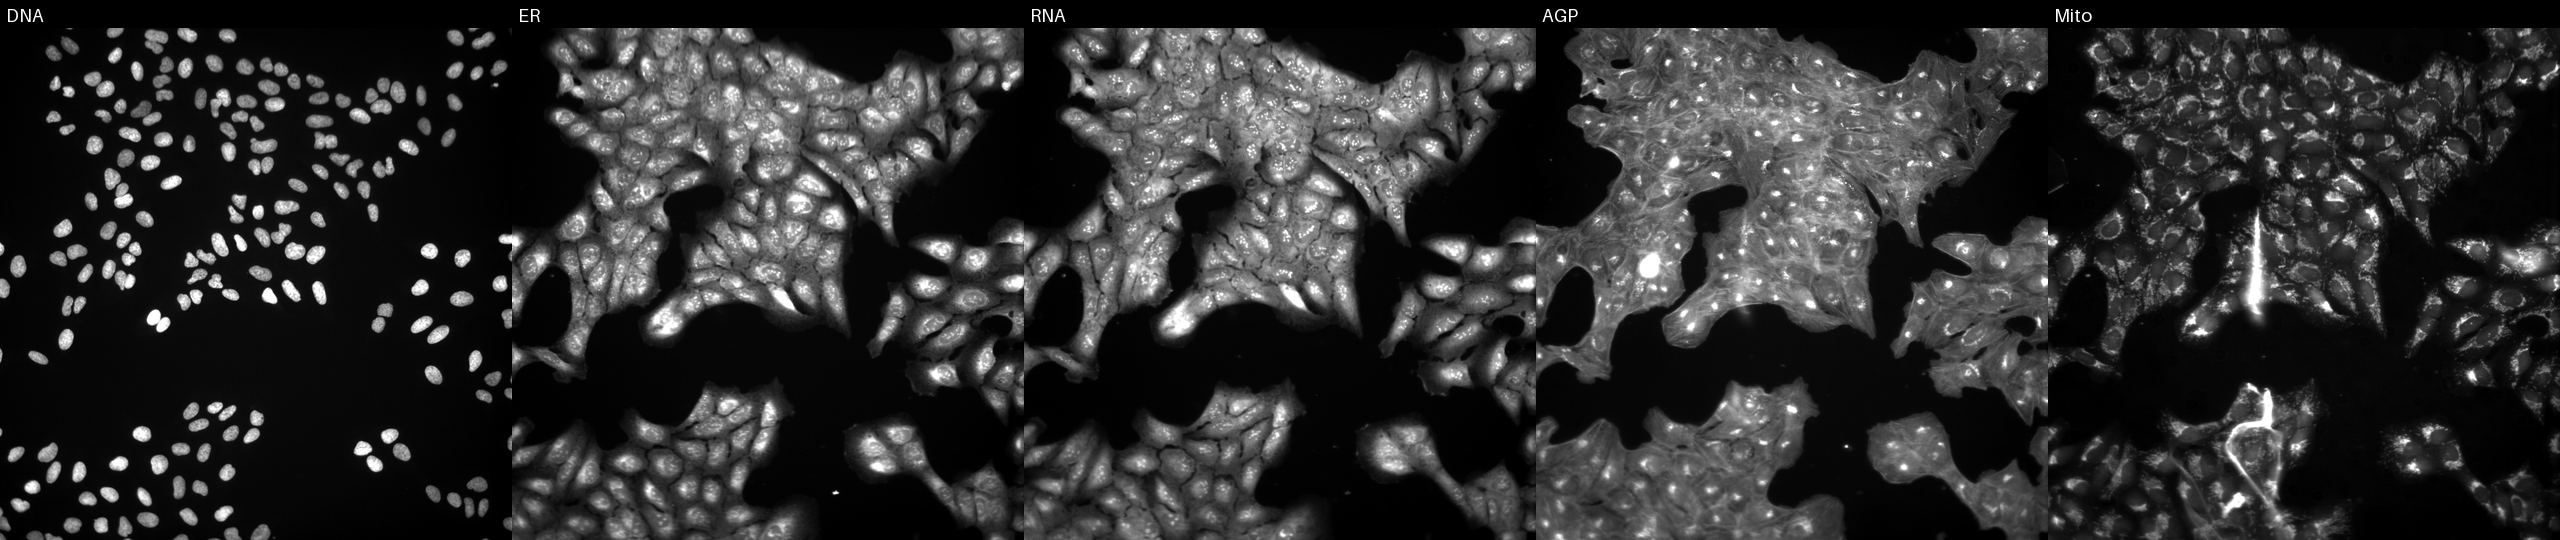
Five-channel Cell Painting image of U2OS cells perturbed with a small-molecule compound. From left to right: DNA, ER, RNA, AGP, and Mito. Source 3, plate JCPQC052, well A07.